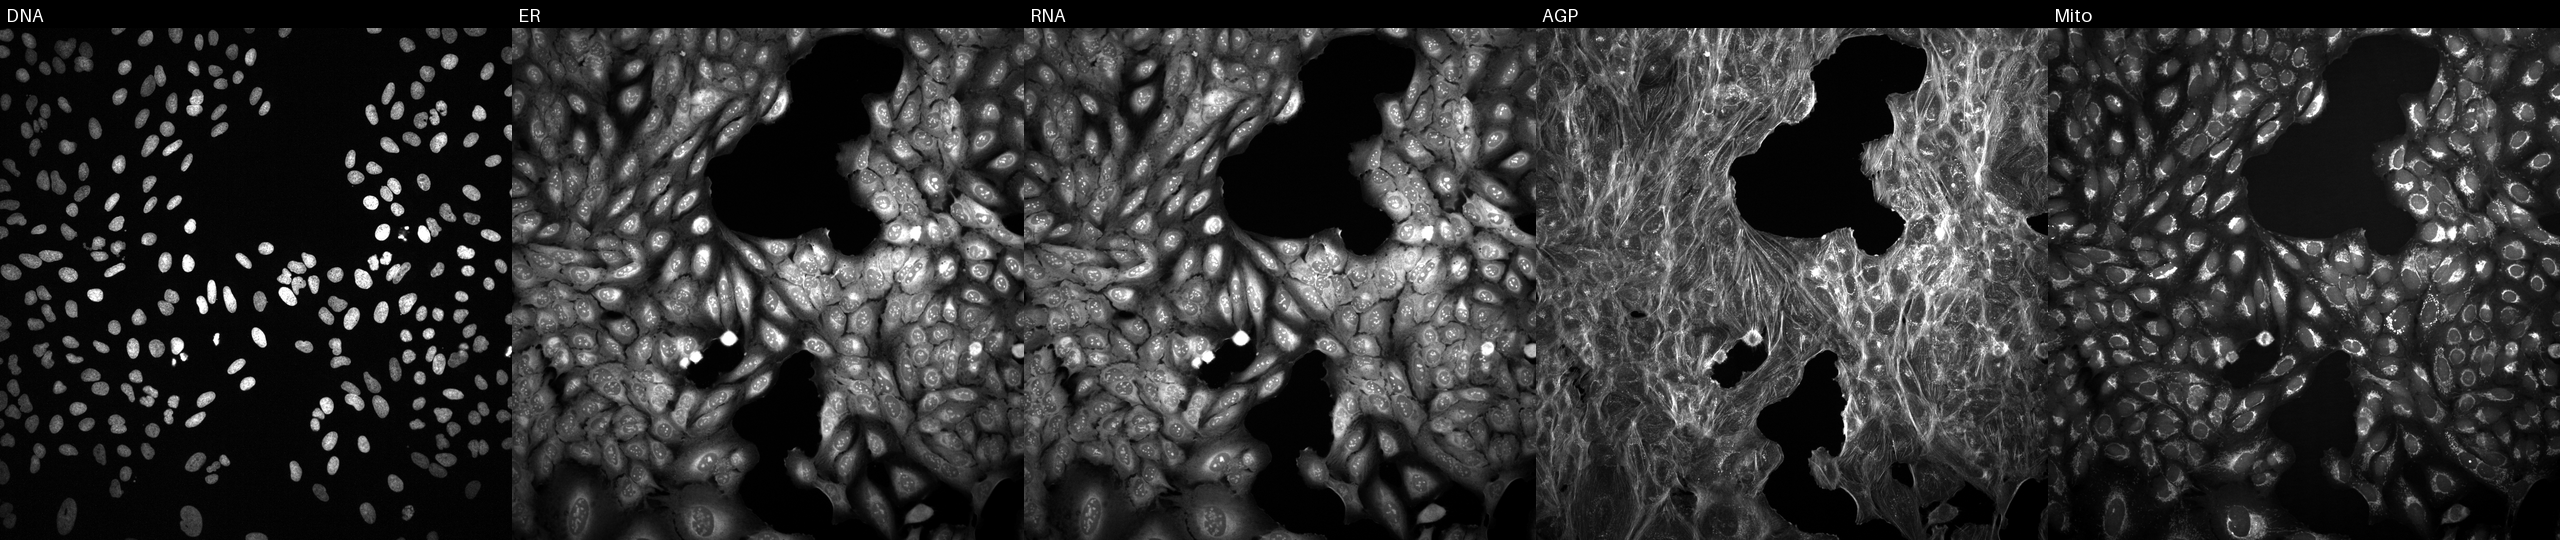
High-content fluorescence microscopy (Cell Painting). Cell line: U2OS. Perturbation: treated with a small-molecule compound (InChIKey NLSSUSRERAMBTA-UHFFFAOYSA-N). The five panels, left to right, show DNA (nuclei); ER (endoplasmic reticulum); RNA (nucleoli and cytoplasmic RNA); AGP (actin cytoskeleton, Golgi, and plasma membrane); Mito (mitochondria). Source 2, plate 1053597936, well O19.